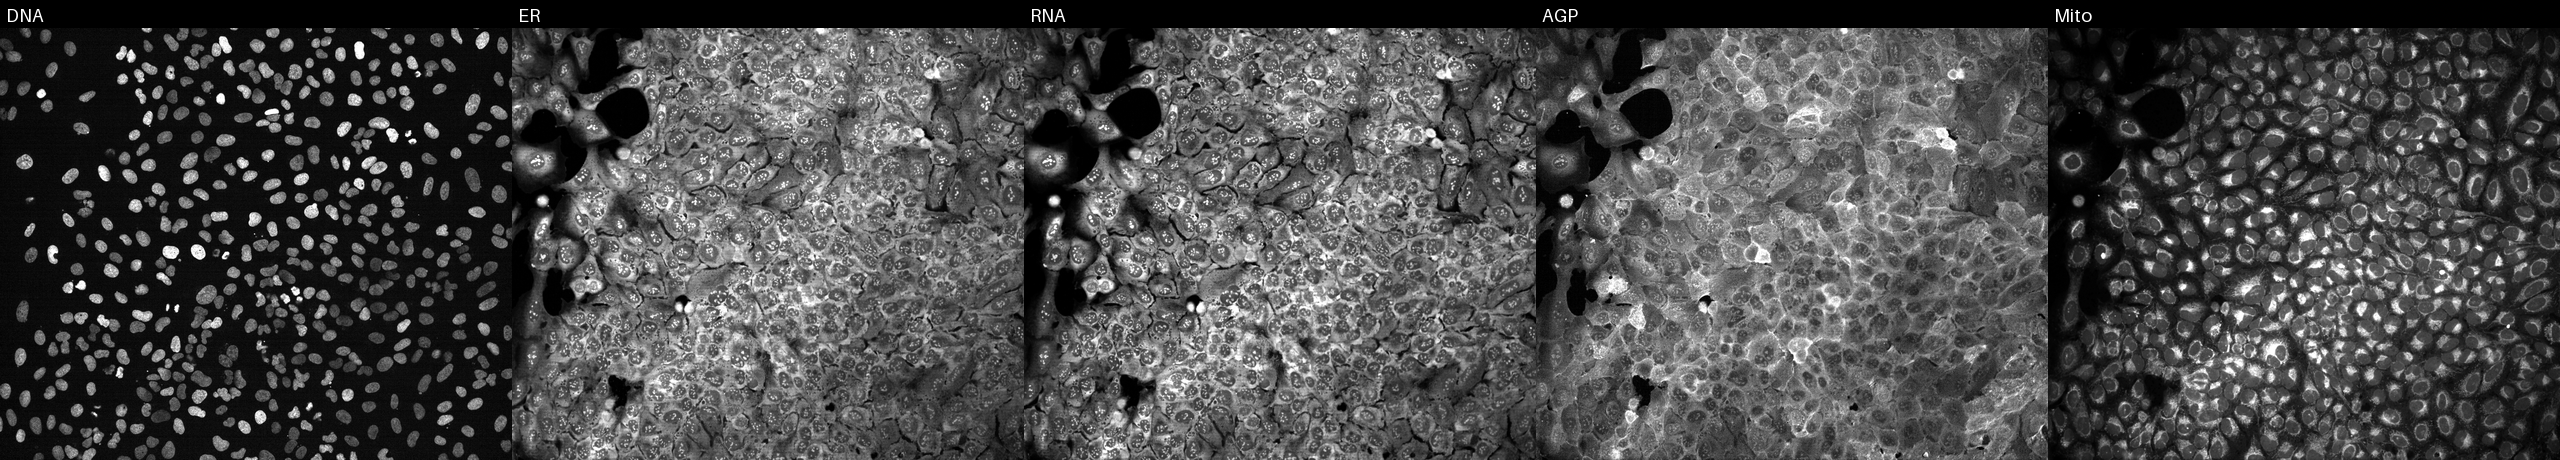
Channels (left→right): DNA, ER, RNA, AGP, and Mito. U2OS osteosarcoma cells CRISPR-edited to disrupt EIF4E3 (JUMP id JCP2022_802072). Cell Painting assay, JUMP-CP dataset.